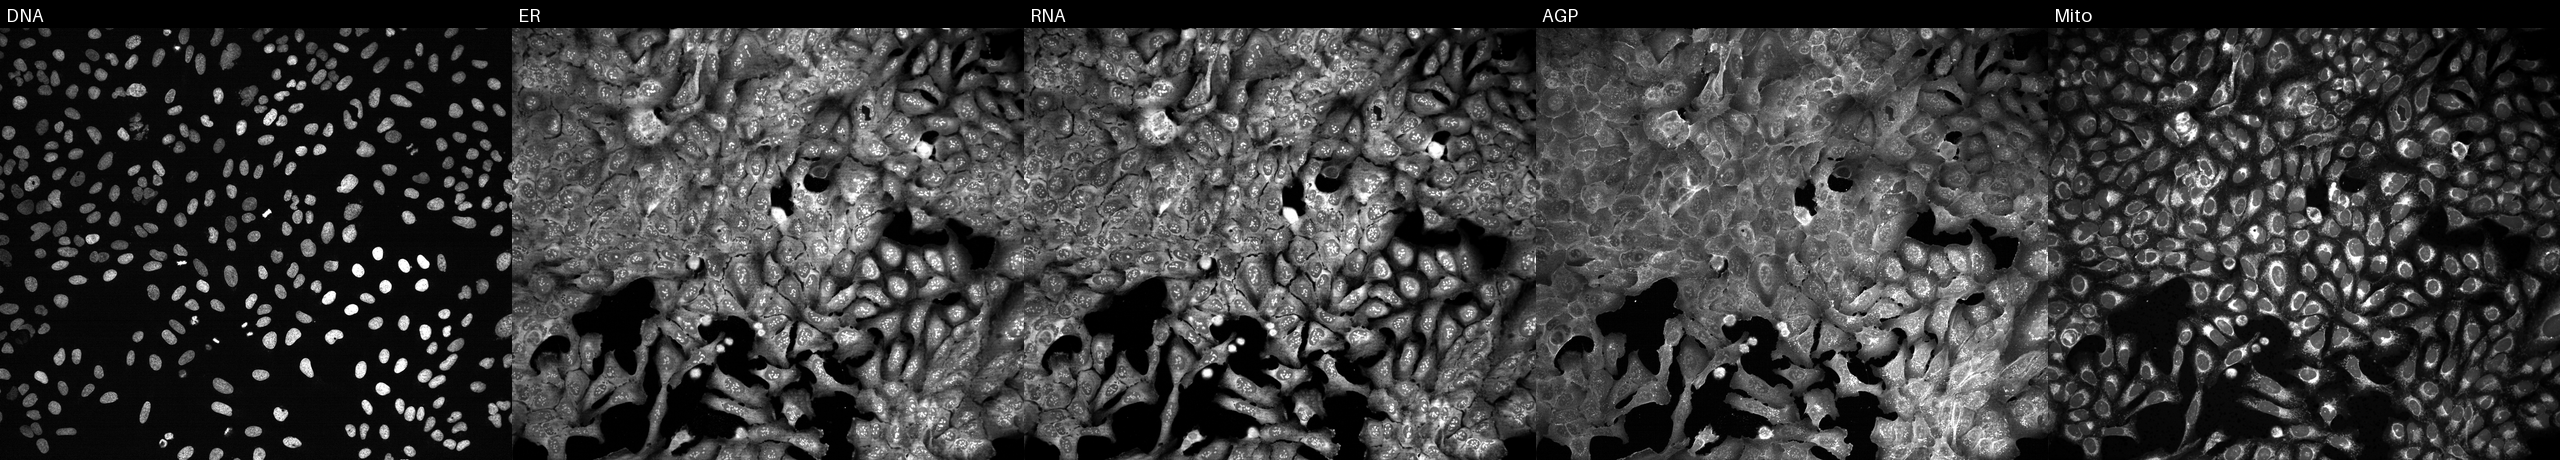
JUMP Cell Painting — CRISPR plate. U2OS cells following CRISPR knockout of KEL (JUMP id JCP2022_803653). Channels (left→right): Hoechst 33342, concanavalin A, SYTO 14, phalloidin and WGA, MitoTracker.